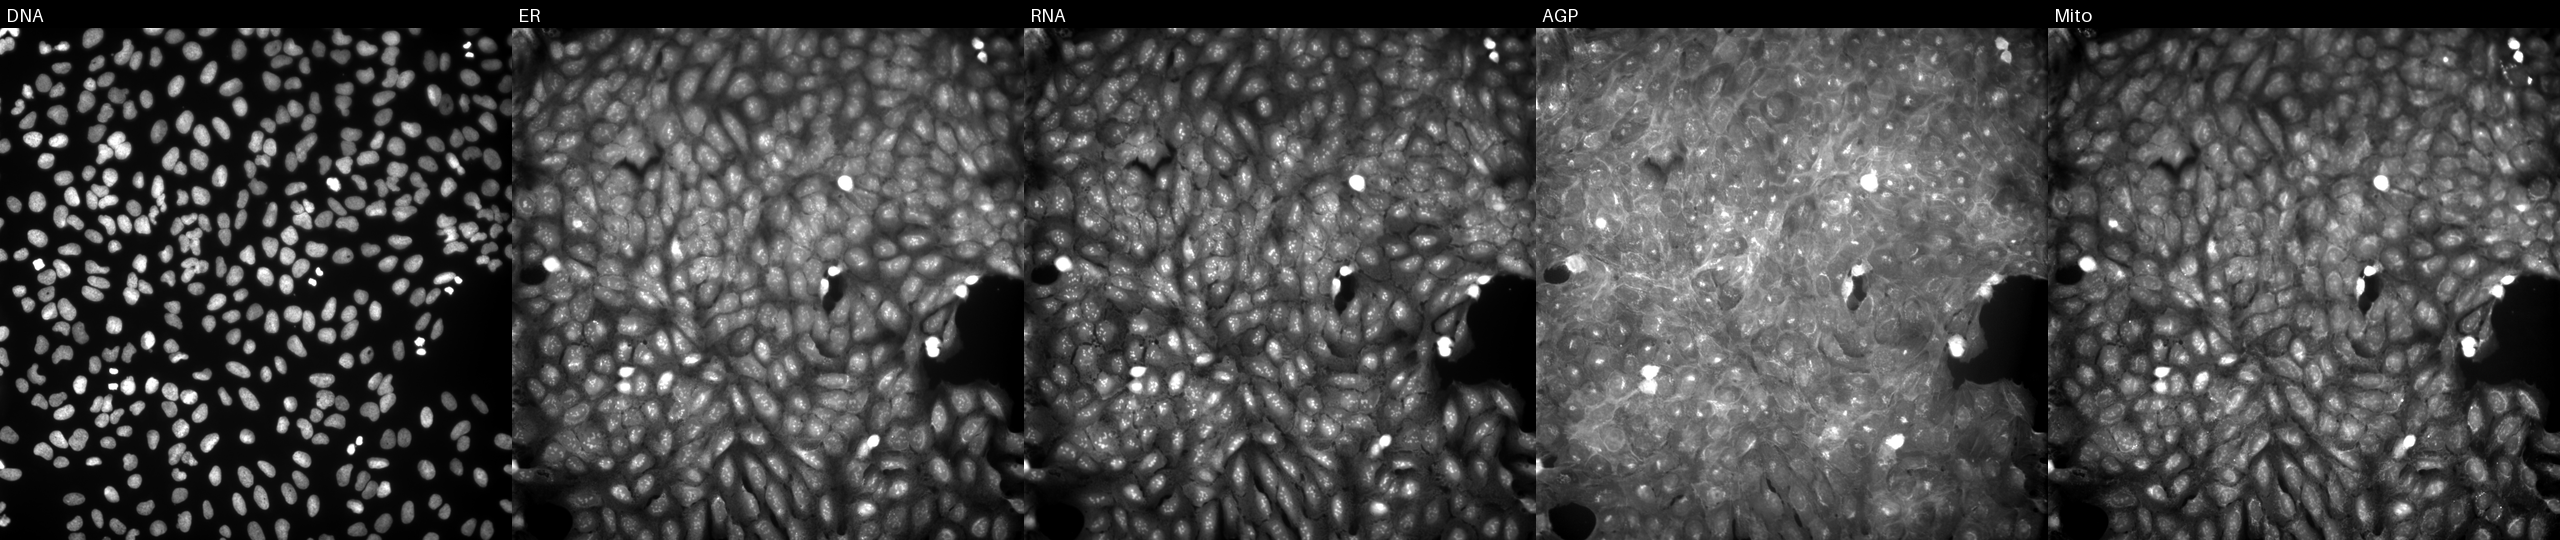
Channels (left→right): DNA (nuclei); ER (endoplasmic reticulum); RNA (nucleoli and cytoplasmic RNA); AGP (actin cytoskeleton, Golgi, and plasma membrane); Mito (mitochondria). U2OS osteosarcoma cells perturbed with a small-molecule compound. Cell Painting assay, JUMP-CP dataset.